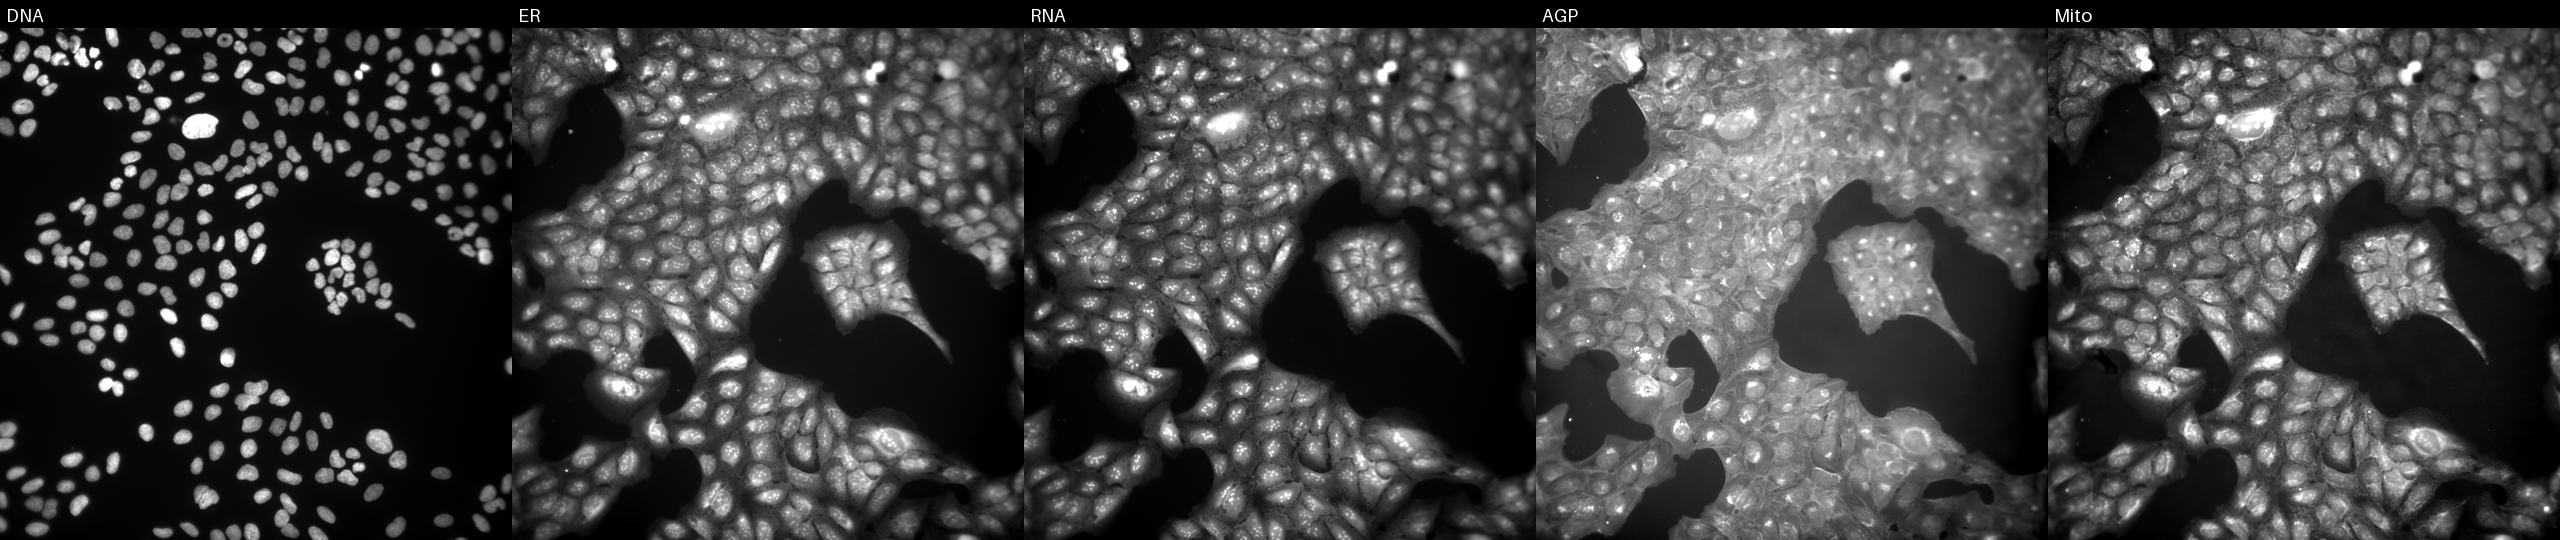
JUMP Cell Painting — COMPOUND plate. U2OS cells exposed to a small-molecule compound (InChIKey CJHSDEGGVVUWFK-UHFFFAOYSA-N) [SMILES: CCCCOC(=O)c1cccc(NC(=O)c2cccc(Cl)c2)c1]. The five panels, left to right, show Hoechst 33342, concanavalin A, SYTO 14, phalloidin and WGA, MitoTracker.